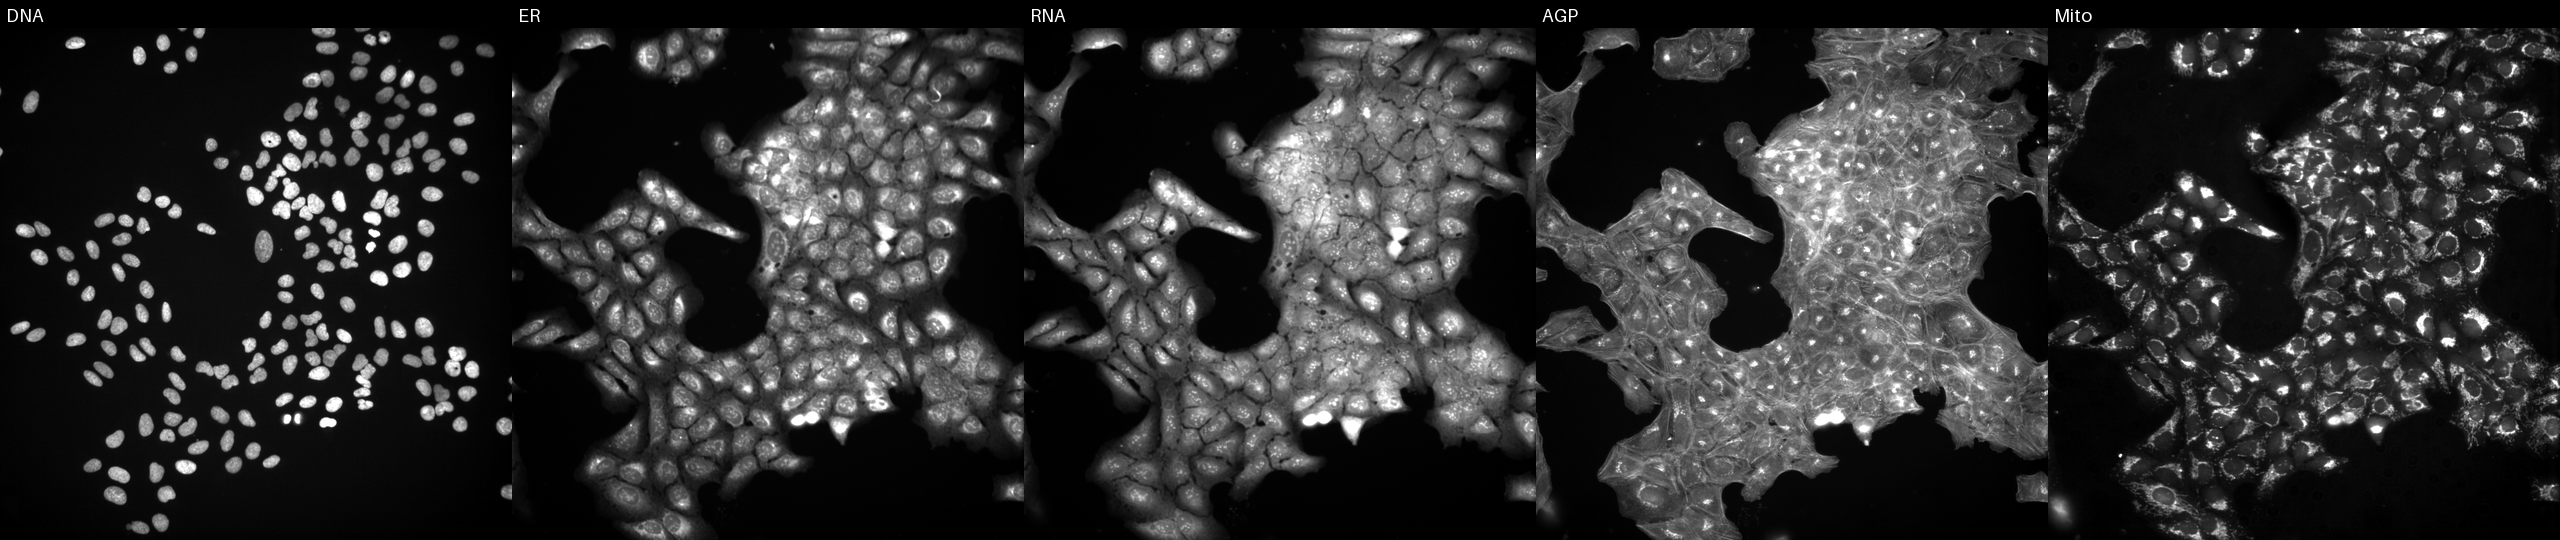
U2OS cells, Cell Painting assay, perturbed with a small-molecule compound (InChIKey KJWGEXJCWCYEMI-UHFFFAOYSA-N) (JUMP id JCP2022_045105). From left to right: DNA, ER, RNA, AGP, and Mito. Each panel is percentile-stretched 16-bit fluorescence. Source 3, plate JCPQC053, well O14.